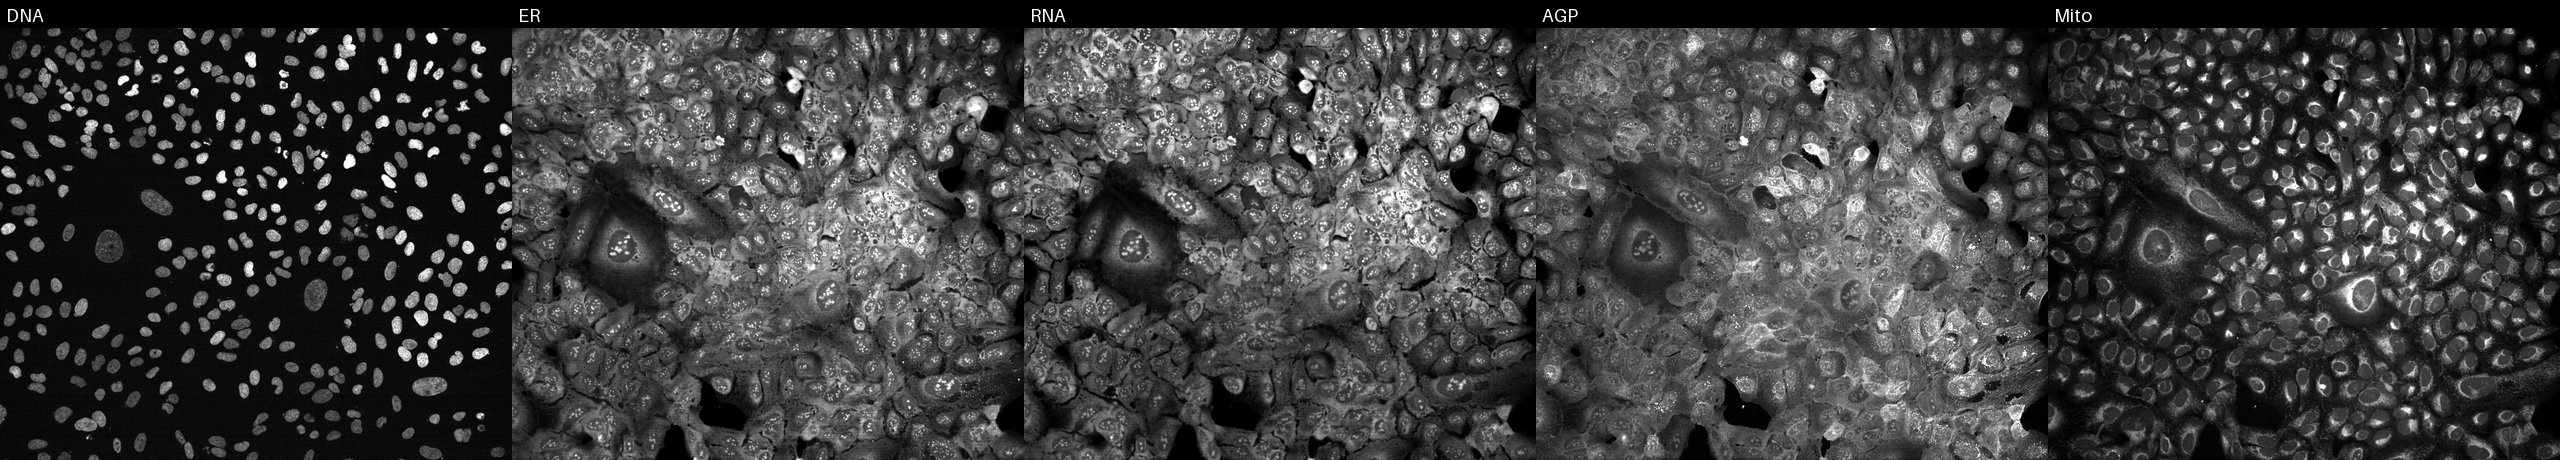
Panels show, left to right, DNA, ER, RNA, AGP, and Mito. U2OS osteosarcoma cells following CRISPR knockout of ALG1. Cell Painting assay, JUMP-CP dataset. Source 13, plate CP-CC9-R4-04, well N04.